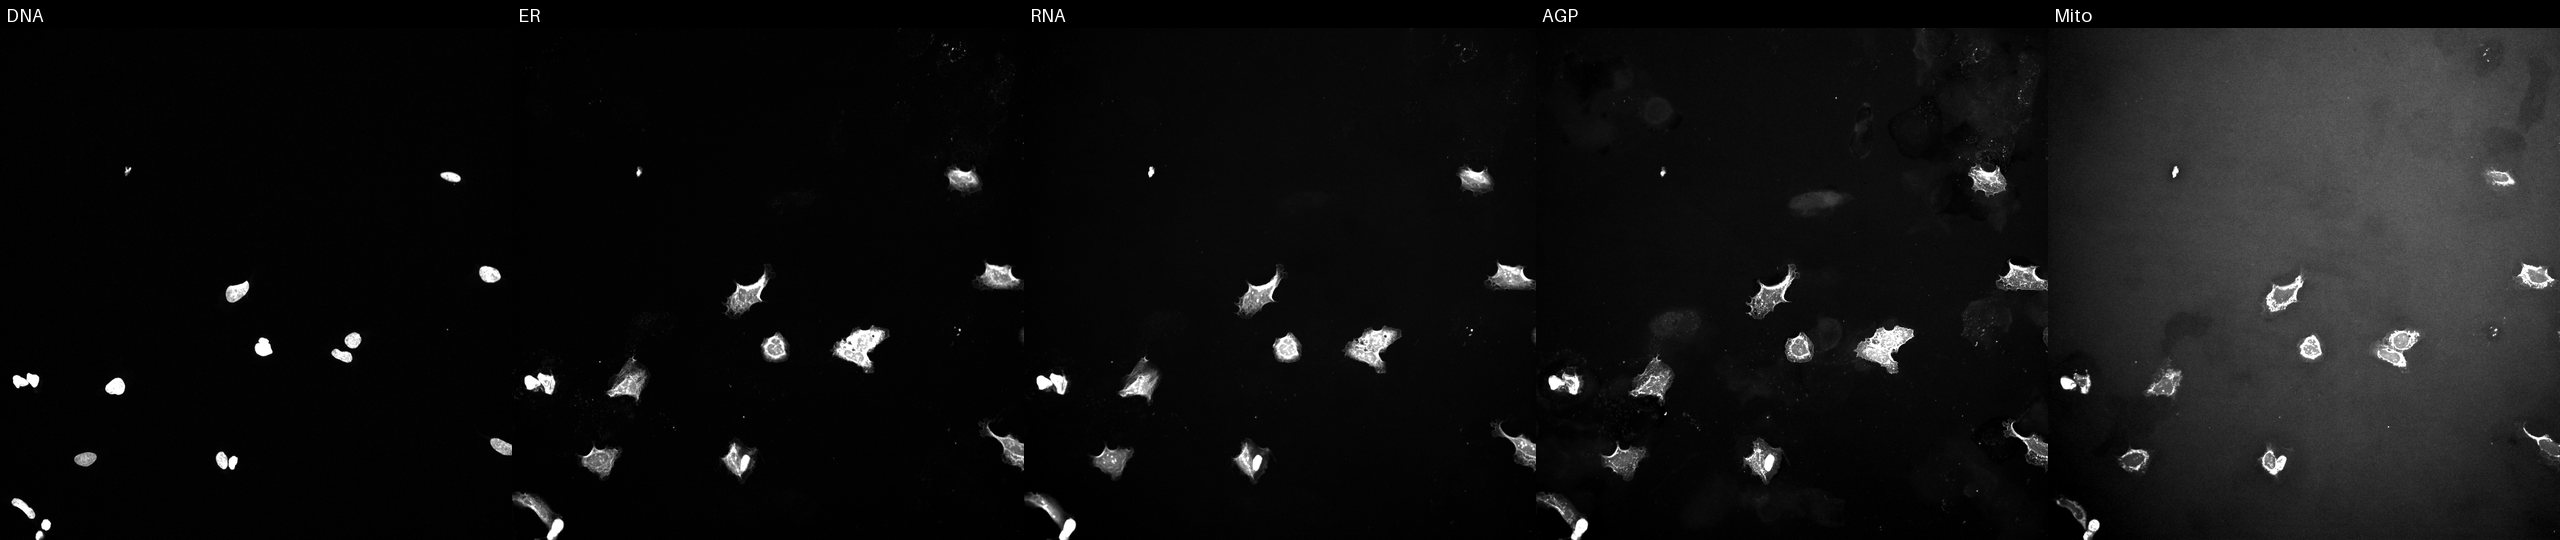
High-content fluorescence microscopy (Cell Painting). Cell line: U2OS. Perturbation: treated with a small-molecule compound (JUMP id JCP2022_013856). Channels (left→right): DNA (nuclei); ER (endoplasmic reticulum); RNA (nucleoli and cytoplasmic RNA); AGP (actin cytoskeleton, Golgi, and plasma membrane); Mito (mitochondria). Source 10, plate Dest210803-153958, well G14.